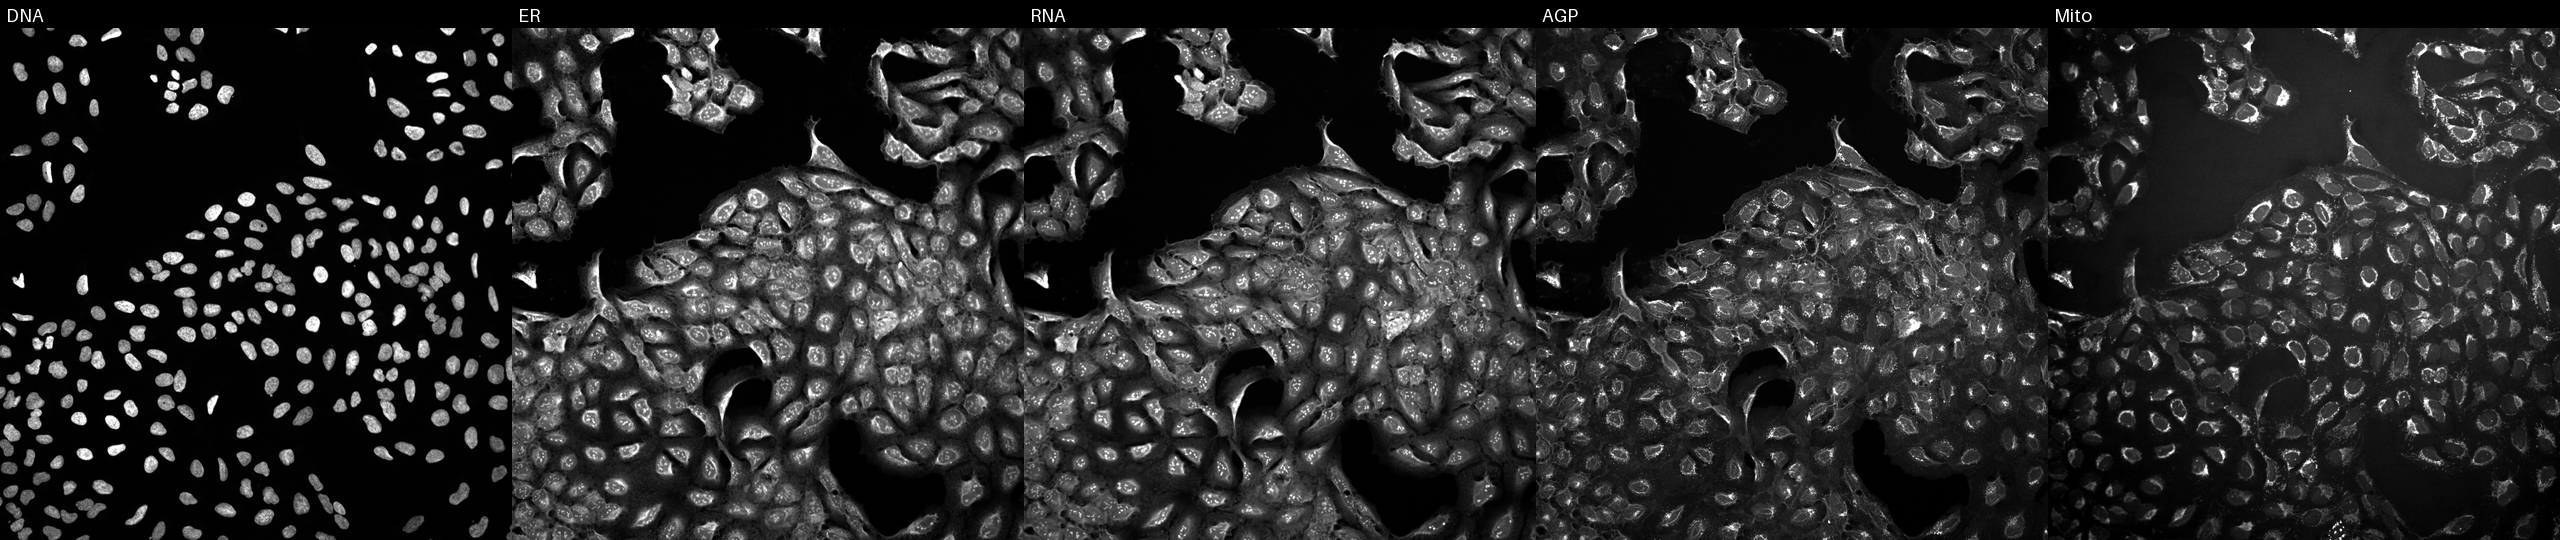
This image strip shows the five Cell Painting channels for a single field of U2OS cells treated with DMSO vehicle only (negative control) (JUMP id JCP2022_033924). Panels show, left to right, Hoechst 33342, concanavalin A, SYTO 14, phalloidin and WGA, MitoTracker. Source 10, plate Dest210803-153958, well L10.